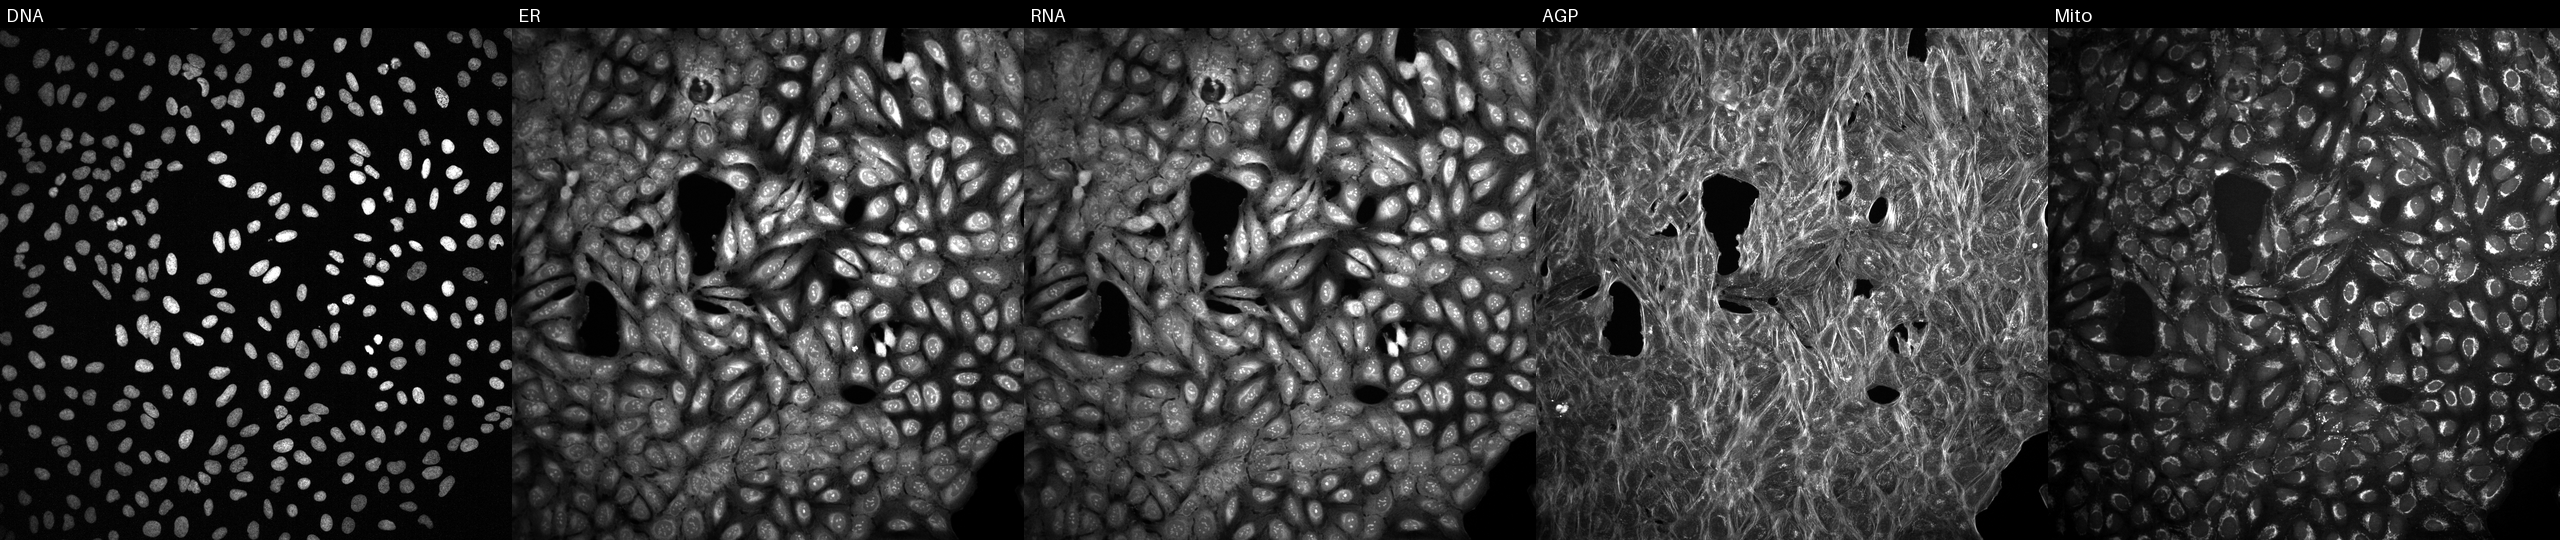
Five-channel Cell Painting image of U2OS cells perturbed with a small-molecule compound (JUMP id JCP2022_039121). From left to right: DNA, ER, RNA, AGP, and Mito. Source 2, plate 1053601763, well P05.